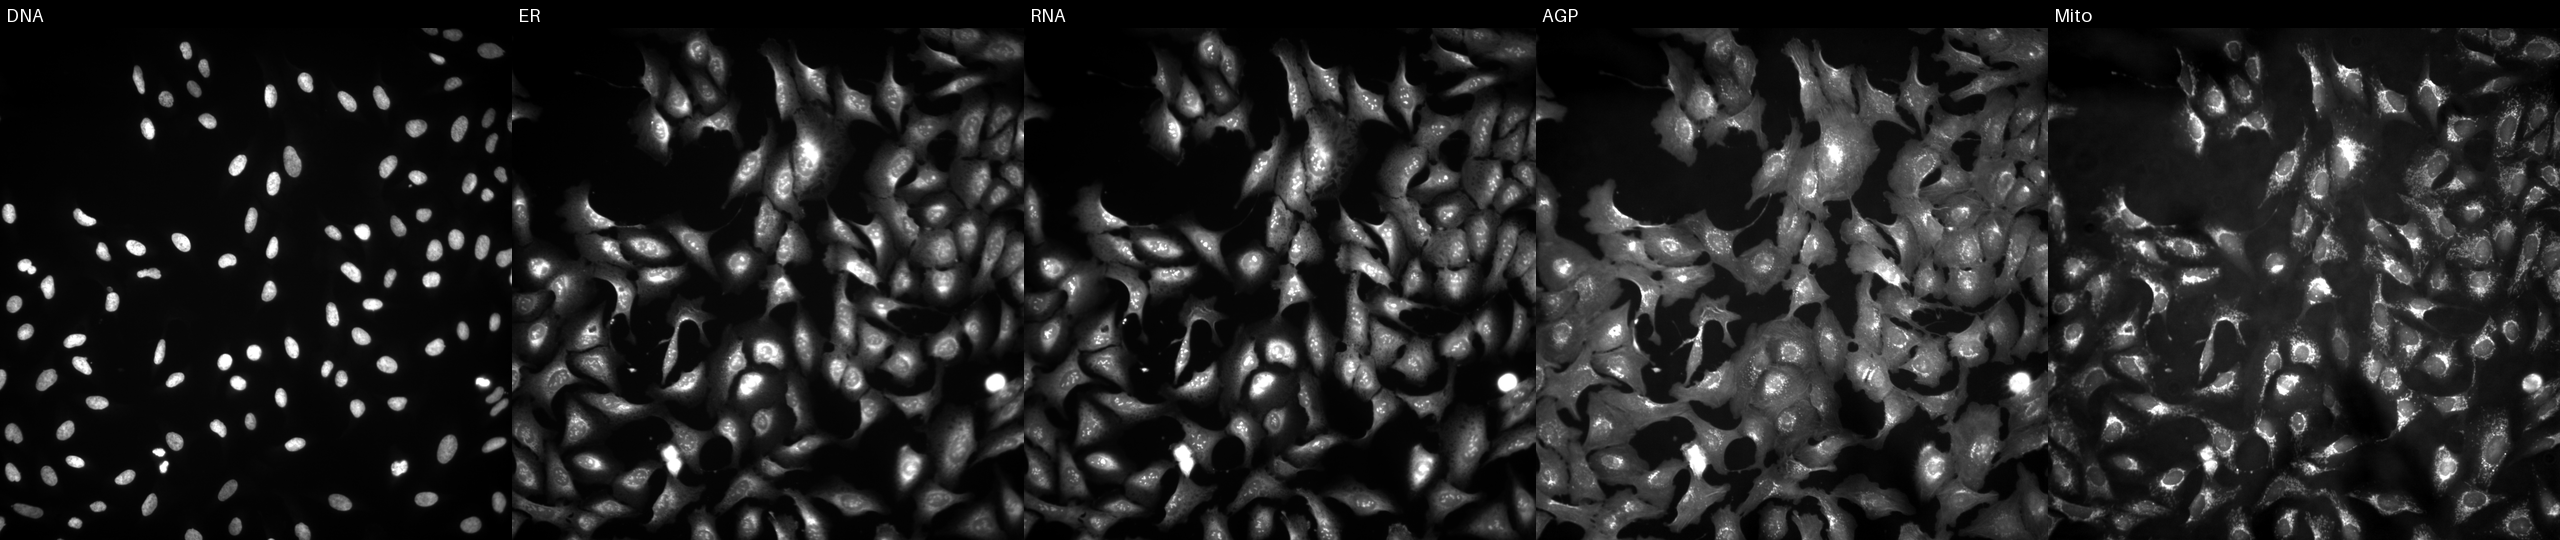
U2OS cells, Cell Painting assay, overexpressing TRIM69 via ORF transduction (JUMP id JCP2022_904627). Channels (left→right): Hoechst 33342, concanavalin A, SYTO 14, phalloidin and WGA, MitoTracker. Each panel is percentile-stretched 16-bit fluorescence. Source 4, plate BR00121543, well L23.